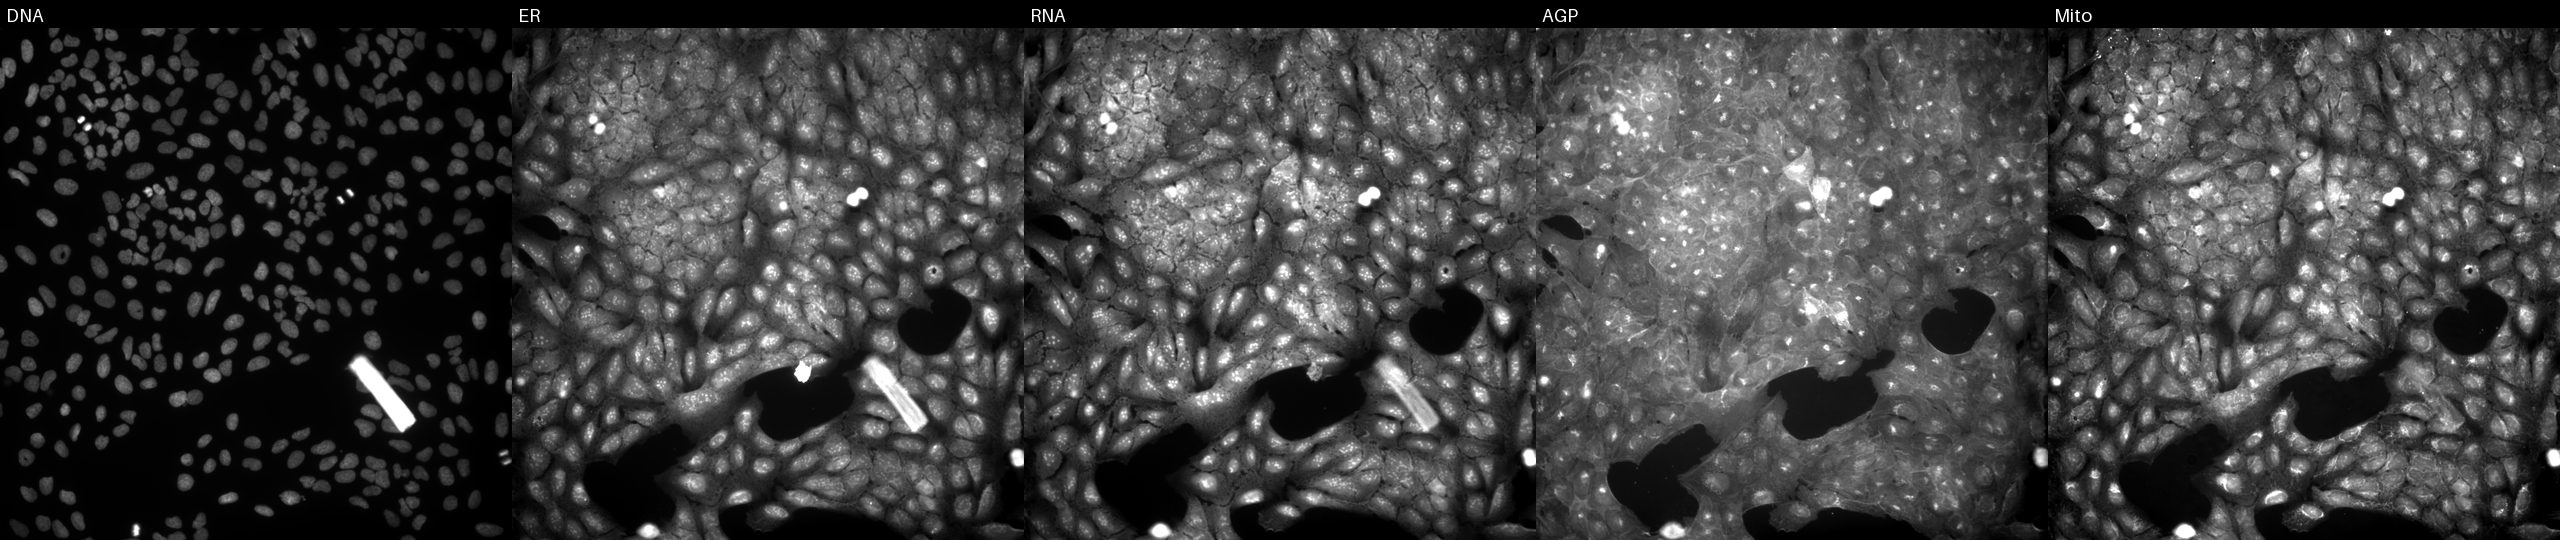
JUMP Cell Painting — COMPOUND plate. U2OS cells perturbed with a small-molecule compound (InChIKey KIGAQBWTEAOVHD-UHFFFAOYSA-N). The five panels, left to right, show DNA (nuclei); ER (endoplasmic reticulum); RNA (nucleoli and cytoplasmic RNA); AGP (actin cytoskeleton, Golgi, and plasma membrane); Mito (mitochondria).